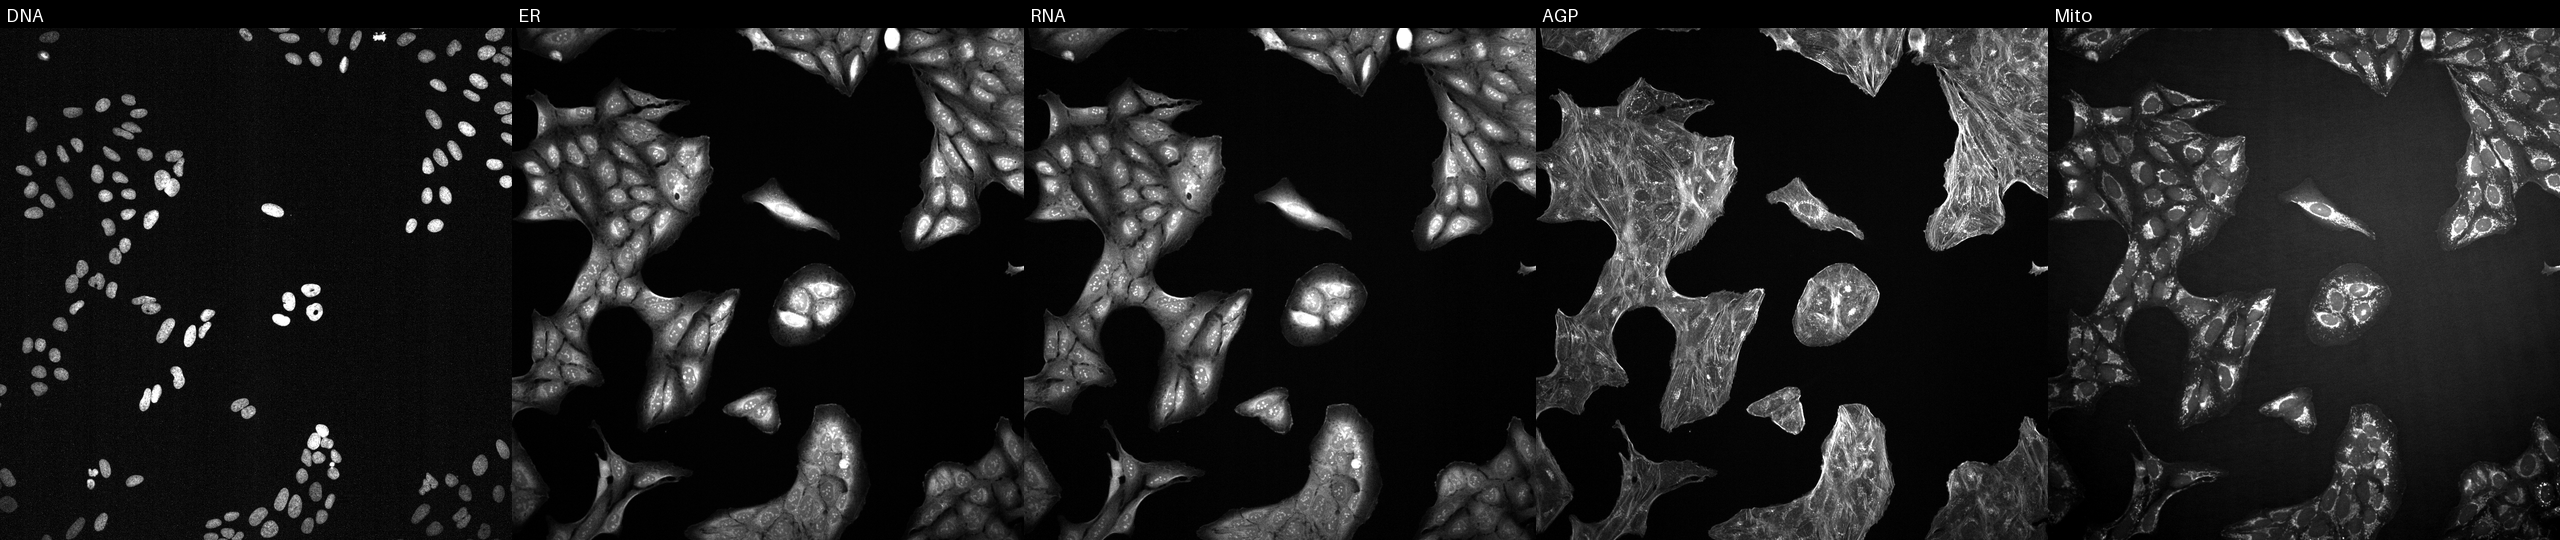
U2OS cells, Cell Painting assay, exposed to a small-molecule compound (InChIKey QHKYPYXTTXKZST-UHFFFAOYSA-N). Panels show, left to right, DNA, ER, RNA, AGP, and Mito. Each panel is percentile-stretched 16-bit fluorescence. Source 2, plate 1053599503, well M12.